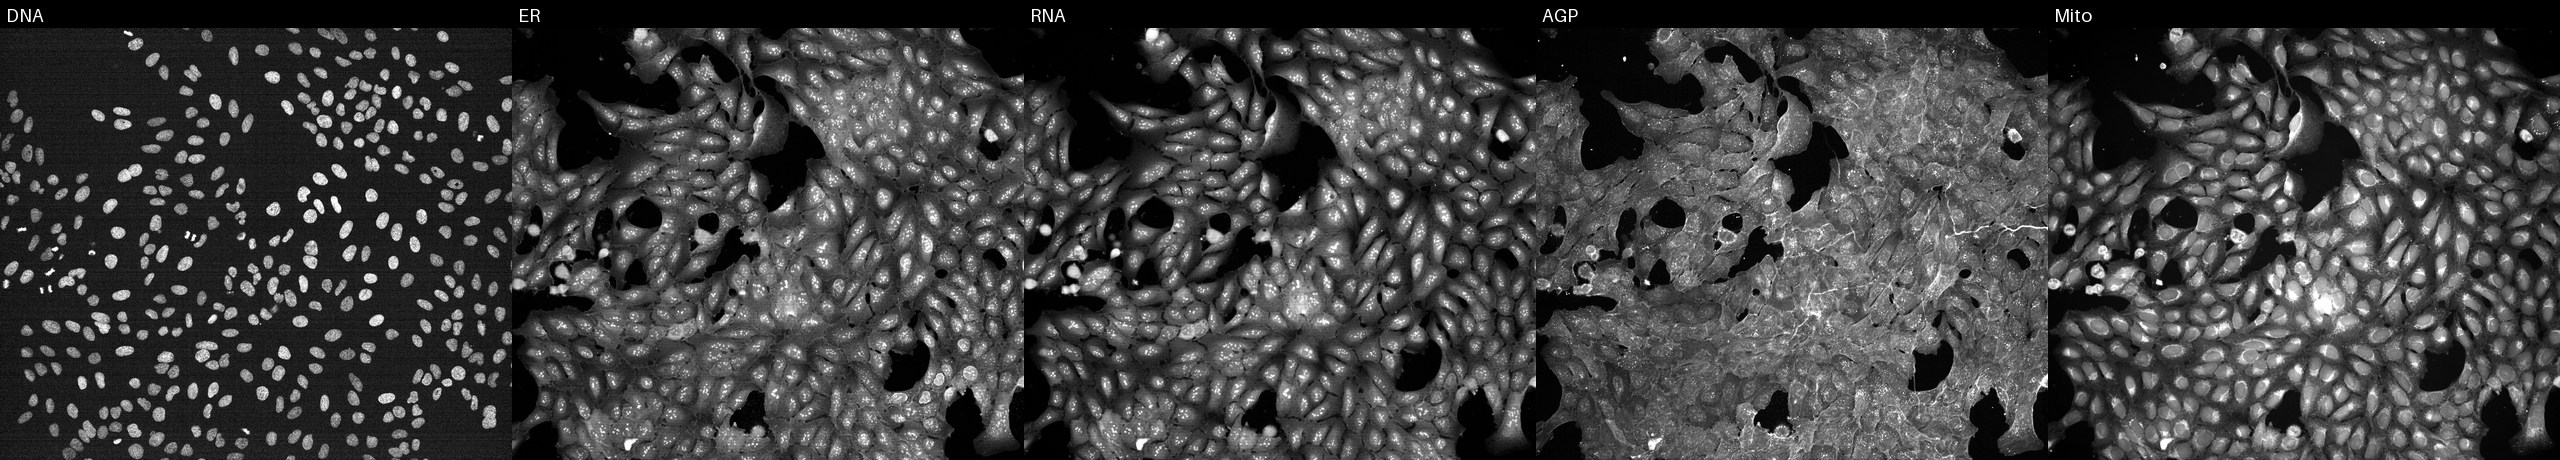
Five-channel Cell Painting image of U2OS cells treated with a small-molecule compound (InChIKey CMSMOCZEIVJLDB-UHFFFAOYSA-N) [SMILES: O=P1(N(CCCl)CCCl)NCCCO1] (JUMP id JCP2022_012146). From left to right: Hoechst 33342, concanavalin A, SYTO 14, phalloidin and WGA, MitoTracker. Source 7, plate CP1-SC1-25, well B10.